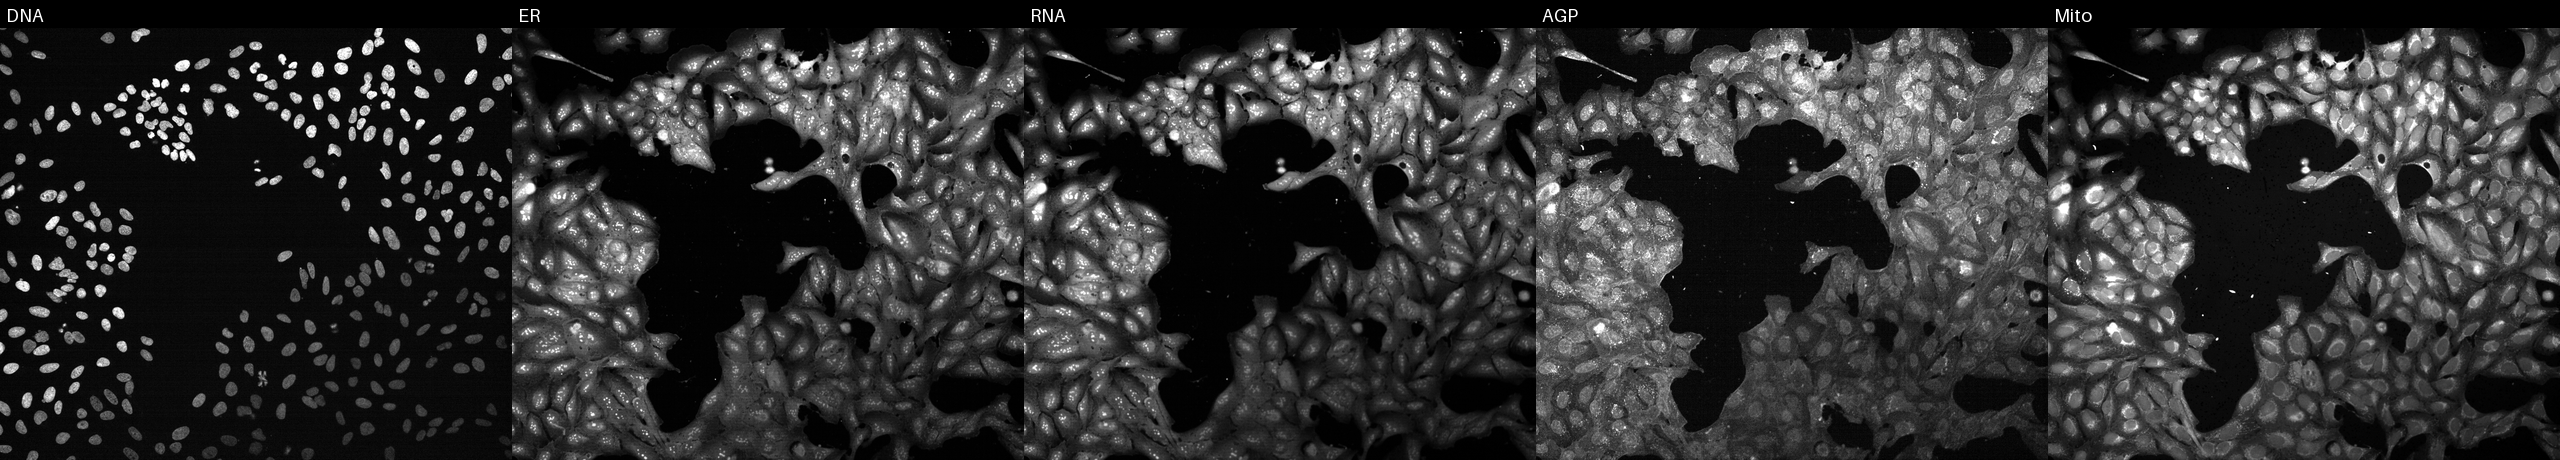
This image strip shows the five Cell Painting channels for a single field of U2OS cells CRISPR-edited to disrupt DAD1. From left to right: DNA (nuclei); ER (endoplasmic reticulum); RNA (nucleoli and cytoplasmic RNA); AGP (actin cytoskeleton, Golgi, and plasma membrane); Mito (mitochondria).